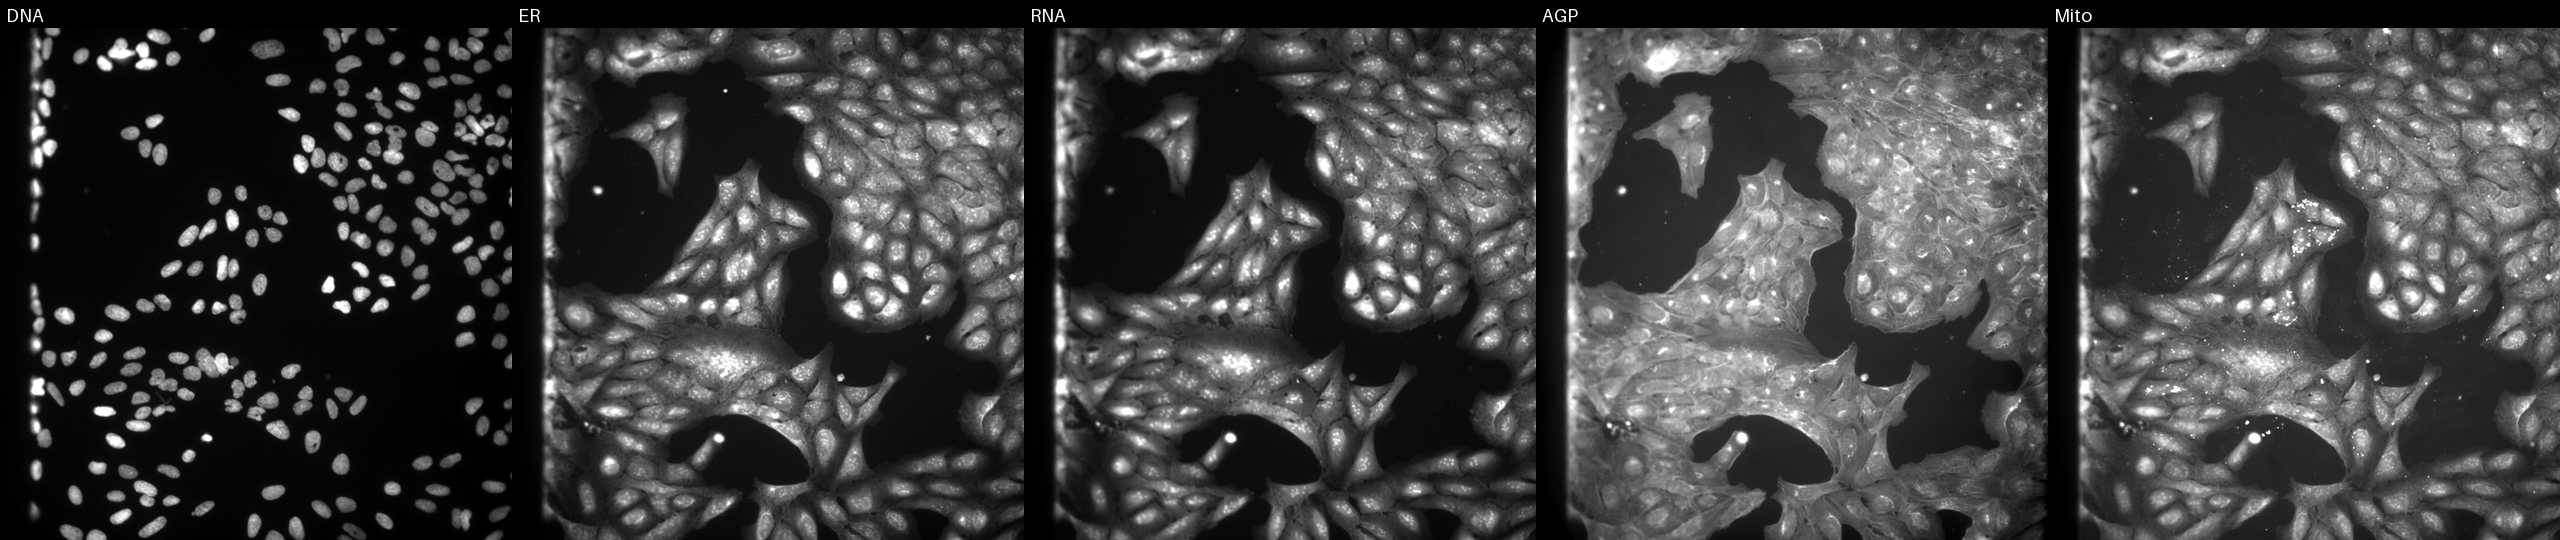
JUMP Cell Painting — COMPOUND plate. U2OS cells perturbed with a small-molecule compound (InChIKey HTOWJOTXUVFVBR-UHFFFAOYSA-N) (JUMP id JCP2022_032507). Channels (left→right): DNA, ER, RNA, AGP, and Mito.